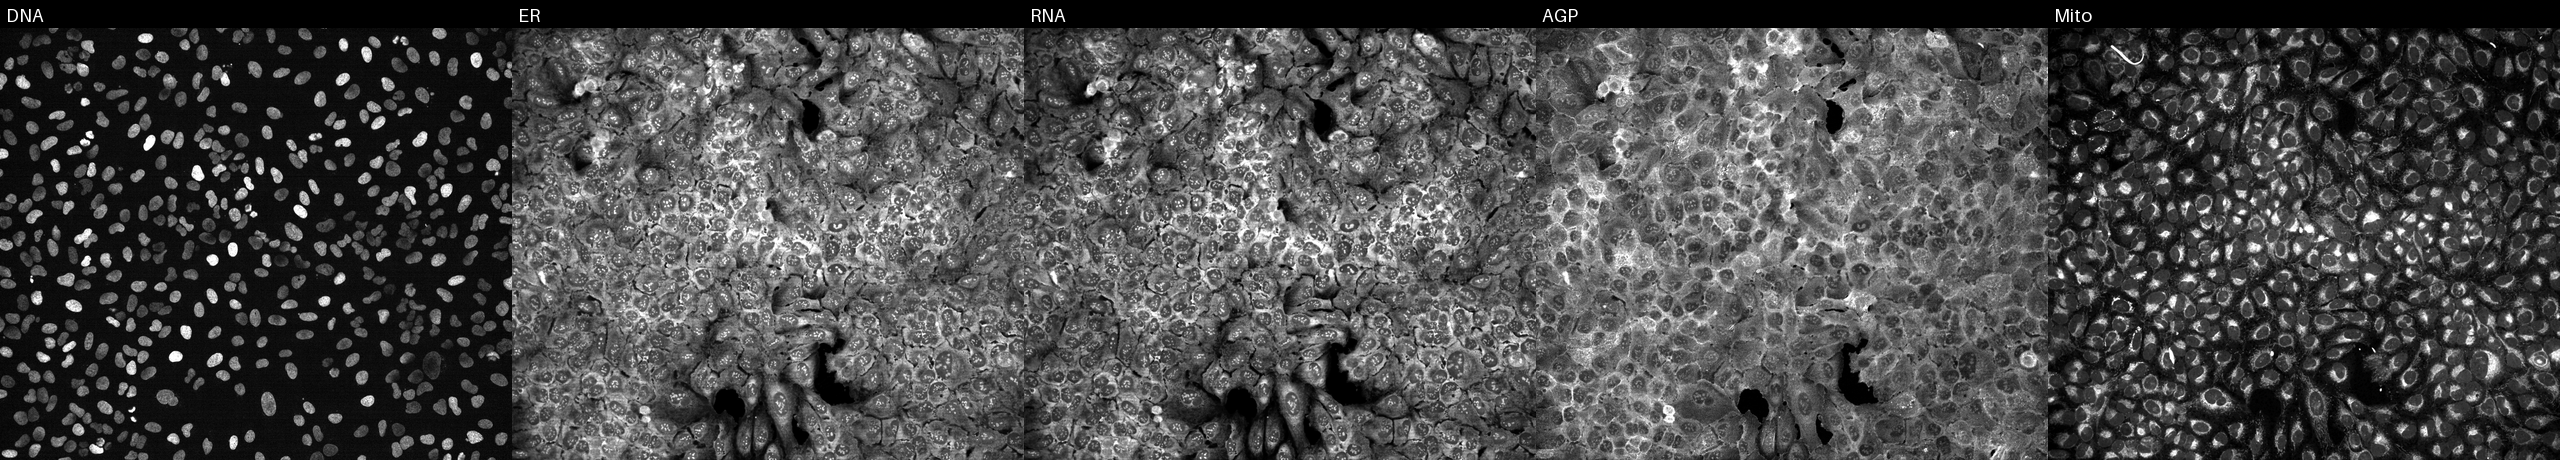
U2OS cells, Cell Painting assay, CRISPR-edited to disrupt SEPT5. From left to right: DNA, ER, RNA, AGP, and Mito. Each panel is percentile-stretched 16-bit fluorescence.